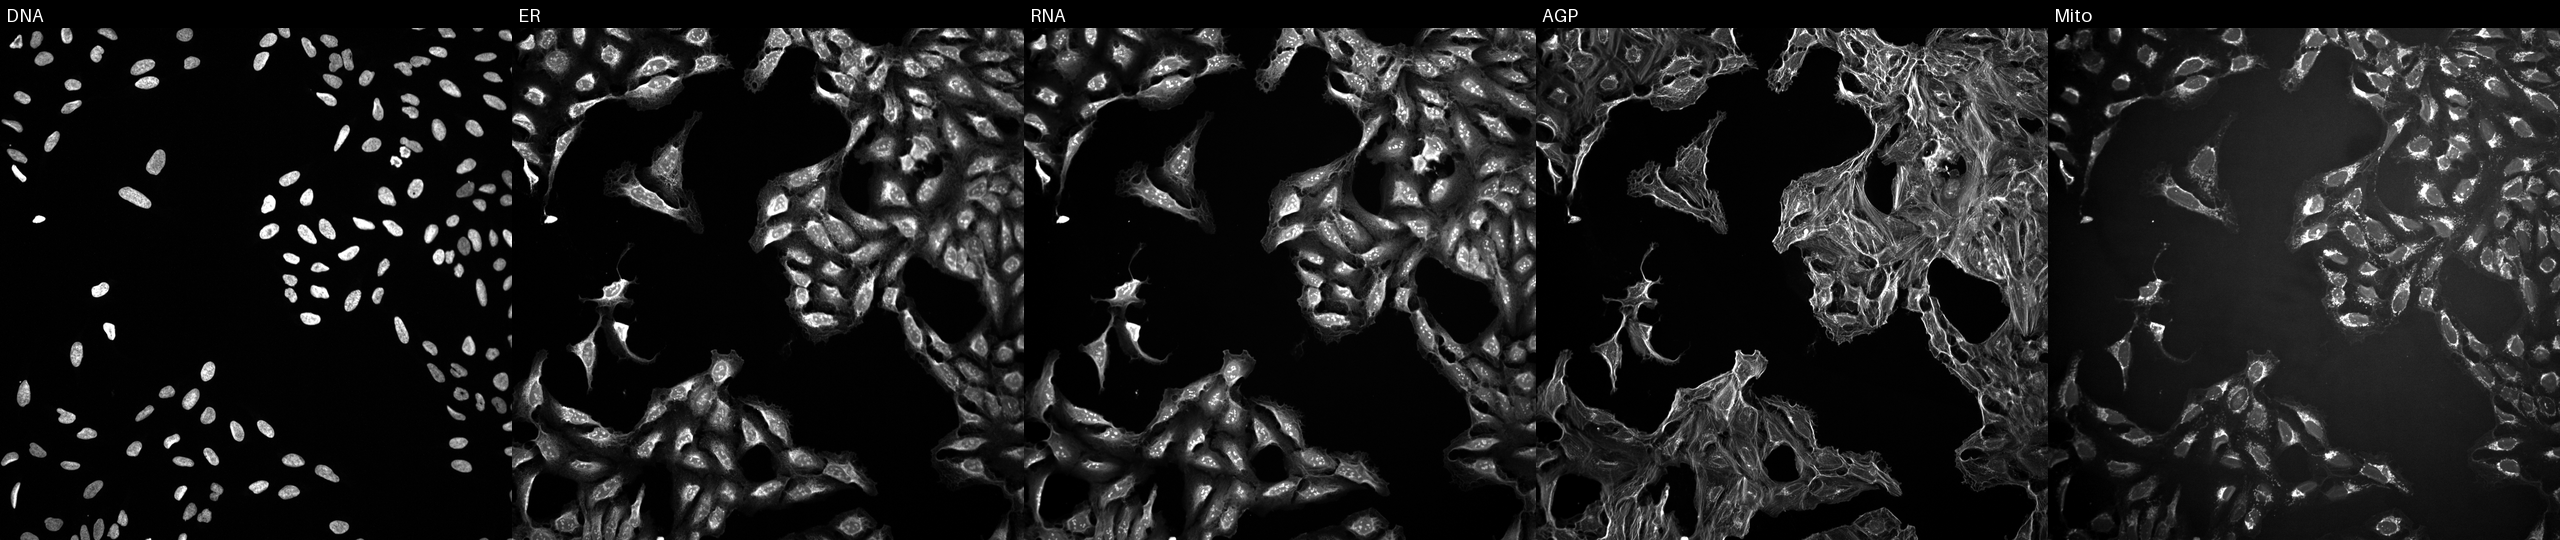
Channels (left→right): DNA, ER, RNA, AGP, and Mito. U2OS osteosarcoma cells treated with DMSO vehicle only (negative control) (JUMP id JCP2022_033924). Cell Painting assay, JUMP-CP dataset.